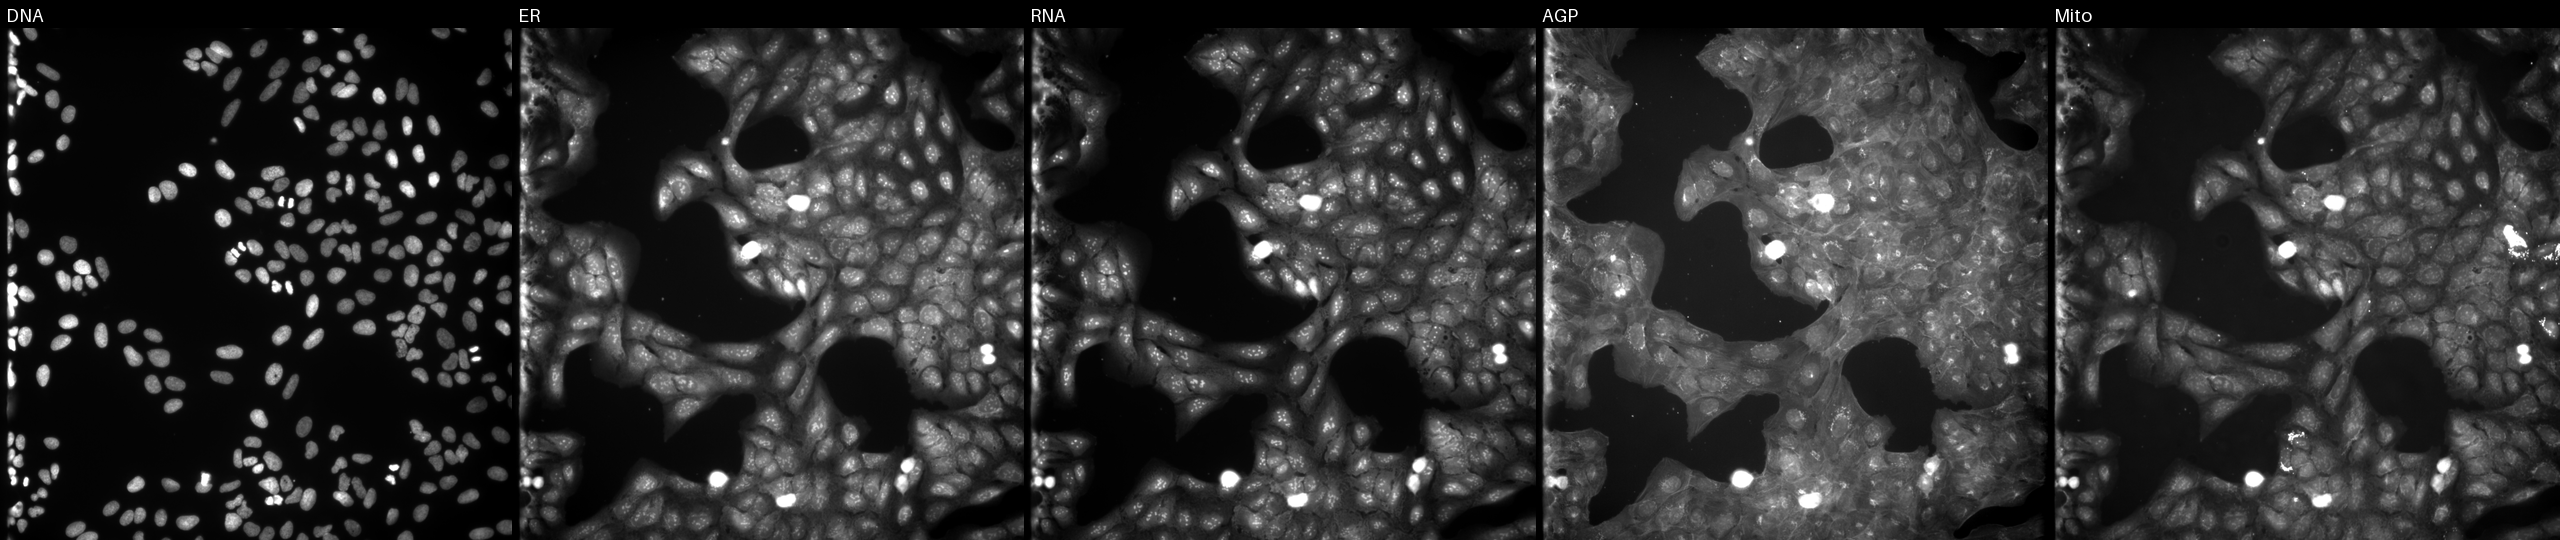
This image strip shows the five Cell Painting channels for a single field of U2OS cells exposed to a small-molecule compound (InChIKey LKFLSEAJUHBKET-UHFFFAOYSA-N) [SMILES: Cc1ccccc1C1CC(=O)c2c(ccc3ccccc23)N1] (JUMP id JCP2022_049967). Channels (left→right): DNA, ER, RNA, AGP, and Mito. Source 9, plate GR00003381, well D17.